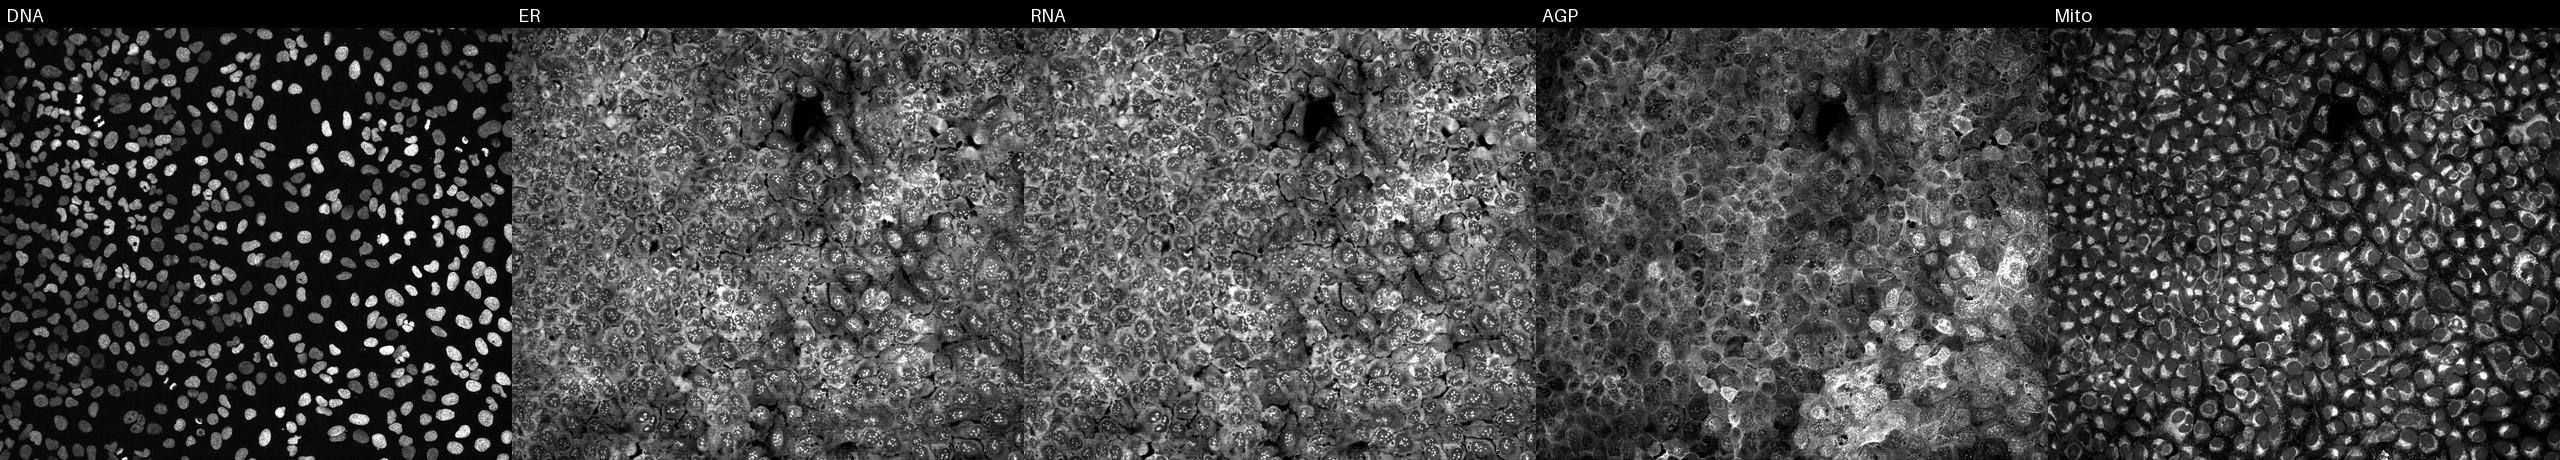
Channels (left→right): Hoechst 33342, concanavalin A, SYTO 14, phalloidin and WGA, MitoTracker. U2OS osteosarcoma cells with FKBP1A knocked out by CRISPR (JUMP id JCP2022_802413). Cell Painting assay, JUMP-CP dataset. Source 13, plate CP-CC9-R4-04, well C12.